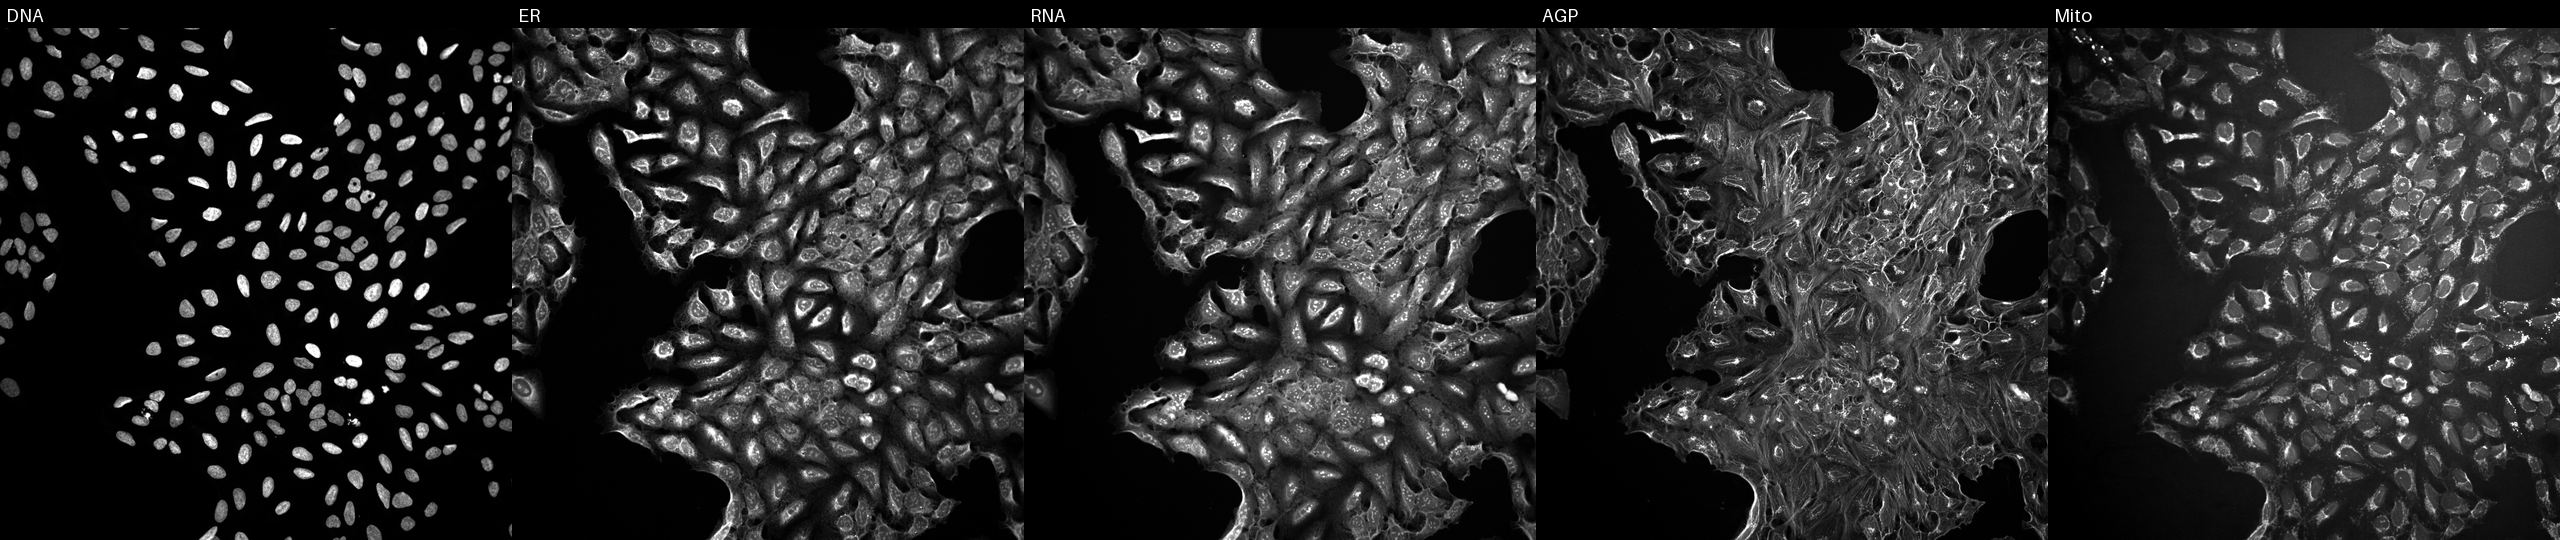
From left to right: DNA (nuclei); ER (endoplasmic reticulum); RNA (nucleoli and cytoplasmic RNA); AGP (actin cytoskeleton, Golgi, and plasma membrane); Mito (mitochondria). U2OS osteosarcoma cells exposed to the positive-control compound quinidine. Cell Painting assay, JUMP-CP dataset.